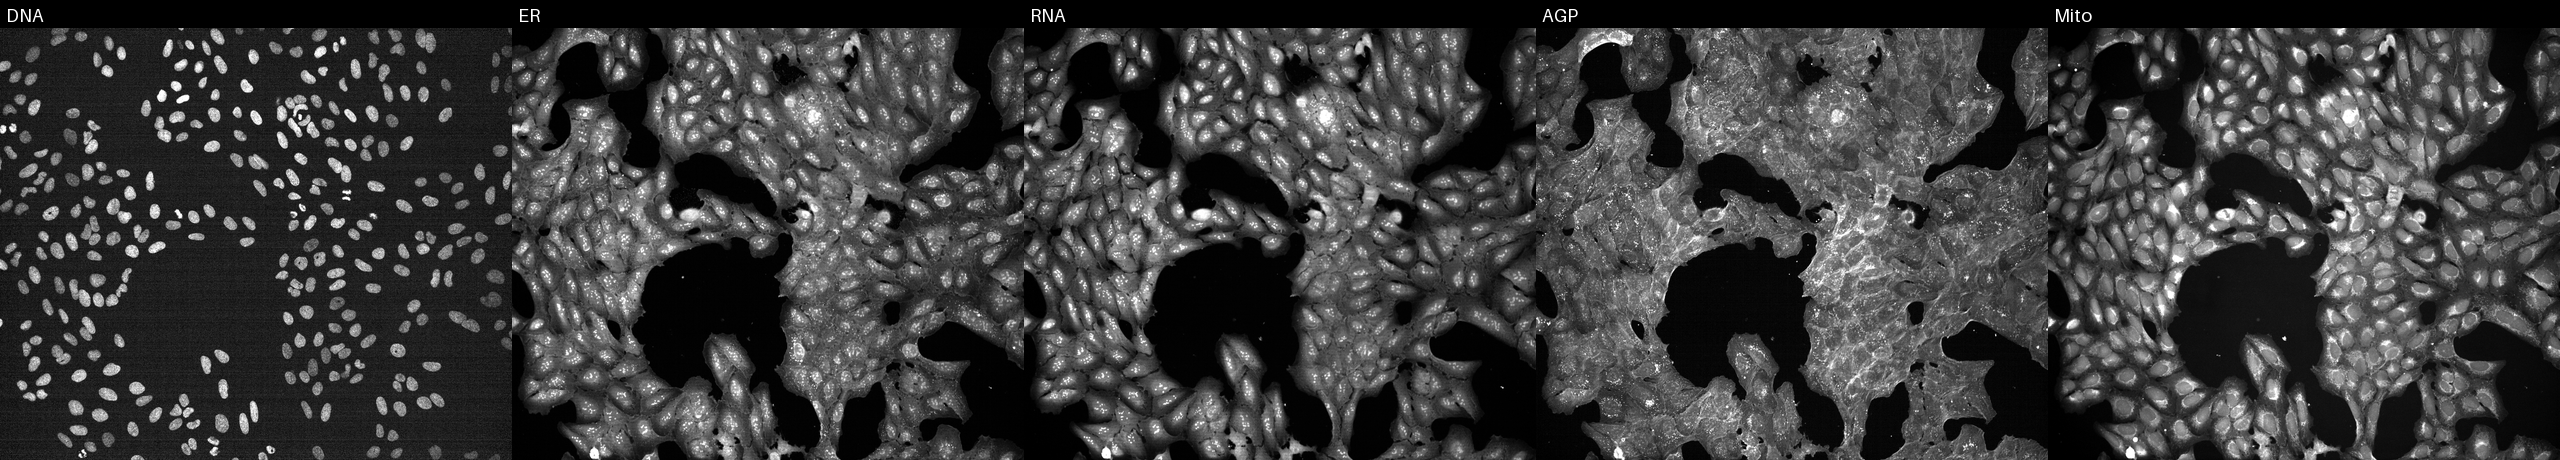
JUMP Cell Painting — TARGET2 plate. U2OS cells perturbed with a small-molecule compound [SMILES: CC(C)Oc1ccc(Cc2ccc(NC3=NCCN3)cc2)cc1] (JUMP id JCP2022_028645). Panels show, left to right, Hoechst 33342, concanavalin A, SYTO 14, phalloidin and WGA, MitoTracker. Source 7, plate CP1-SC1-25, well E16.